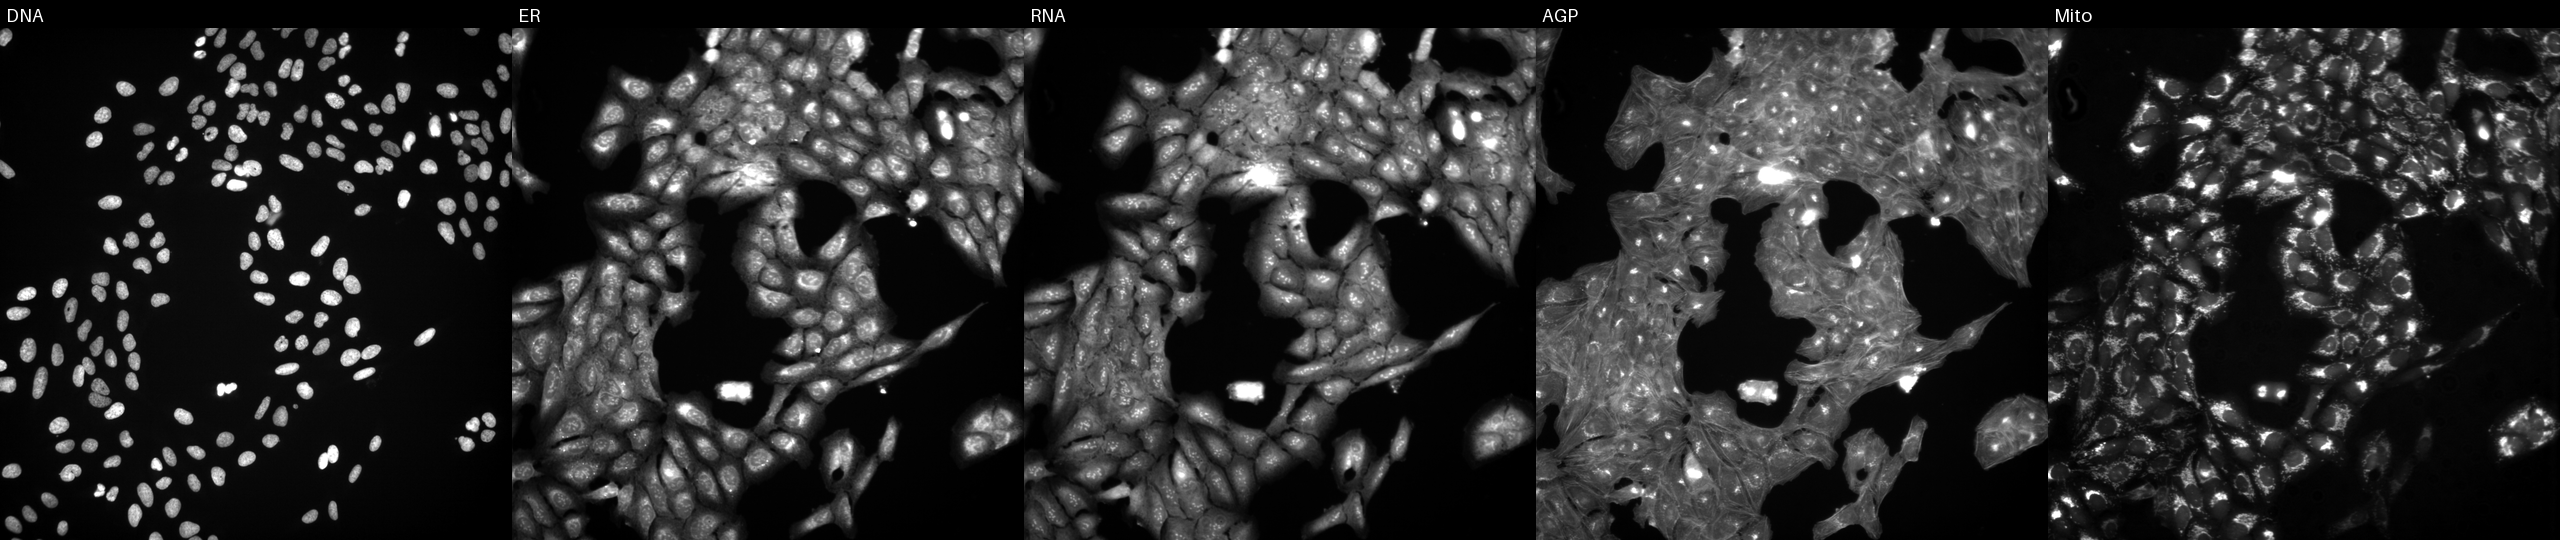
From left to right: DNA (nuclei); ER (endoplasmic reticulum); RNA (nucleoli and cytoplasmic RNA); AGP (actin cytoskeleton, Golgi, and plasma membrane); Mito (mitochondria). U2OS osteosarcoma cells exposed to DMSO alone as a negative control (JUMP id JCP2022_033924). Cell Painting assay, JUMP-CP dataset. Source 3, plate JCPQC051, well H22.